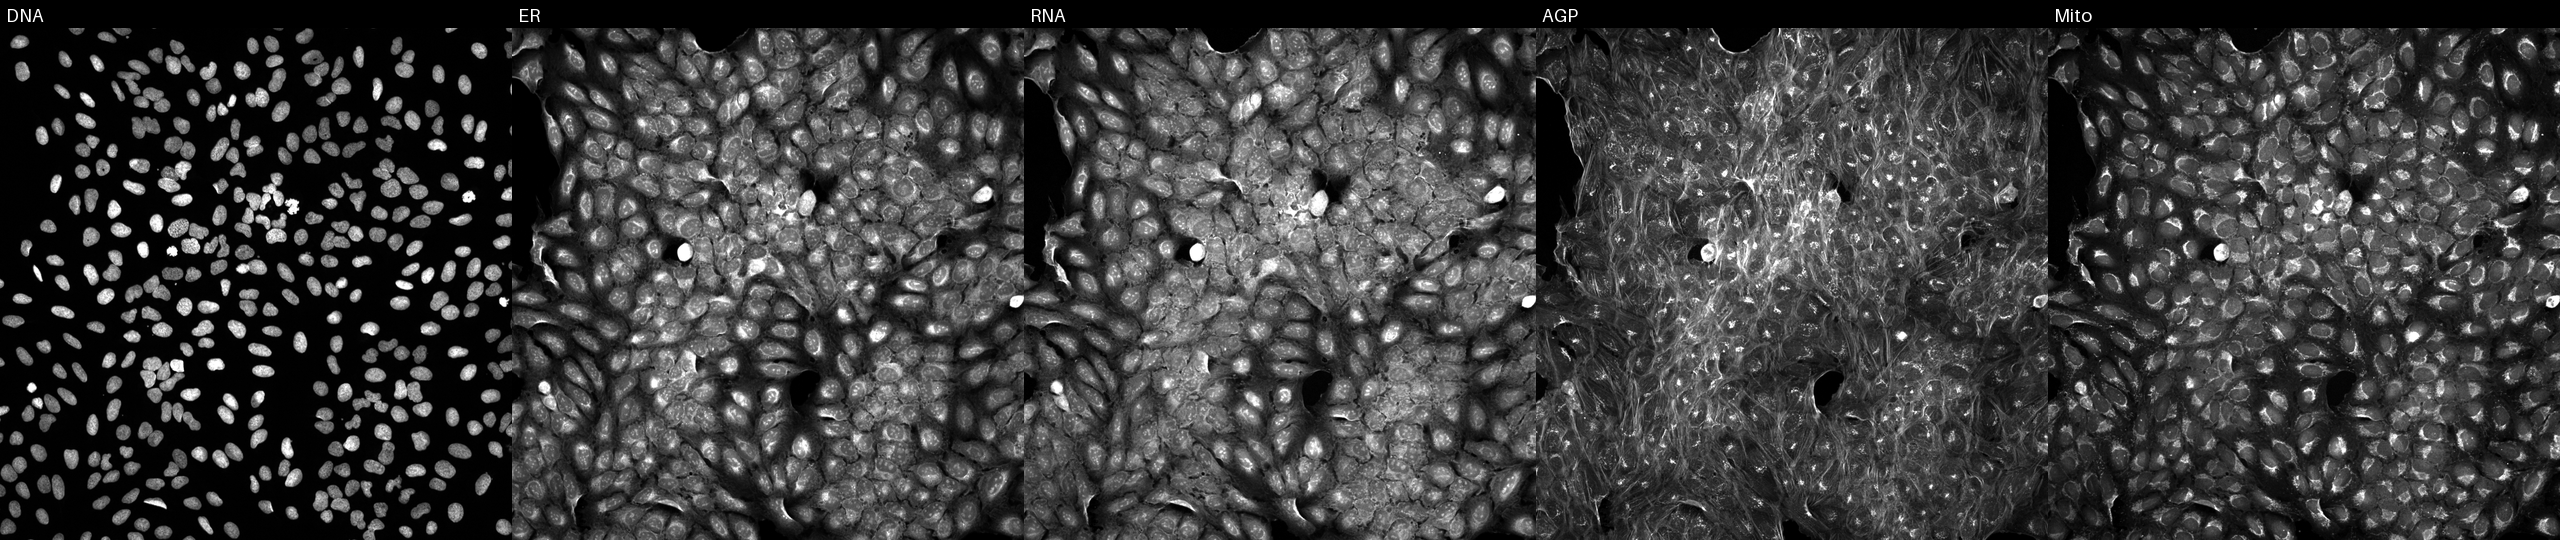
High-content fluorescence microscopy (Cell Painting). Cell line: U2OS. Perturbation: treated with a small-molecule compound (InChIKey QVZCXCJXTMIDME-UHFFFAOYSA-N) [SMILES: COc1cc(C(=O)OCCCN2CCCN(CCCOC(=O)c3cc(OC)c(OC)c(OC)c3)CC2)cc(OC)c1OC] (JUMP id JCP2022_076233). From left to right: DNA, ER, RNA, AGP, and Mito.